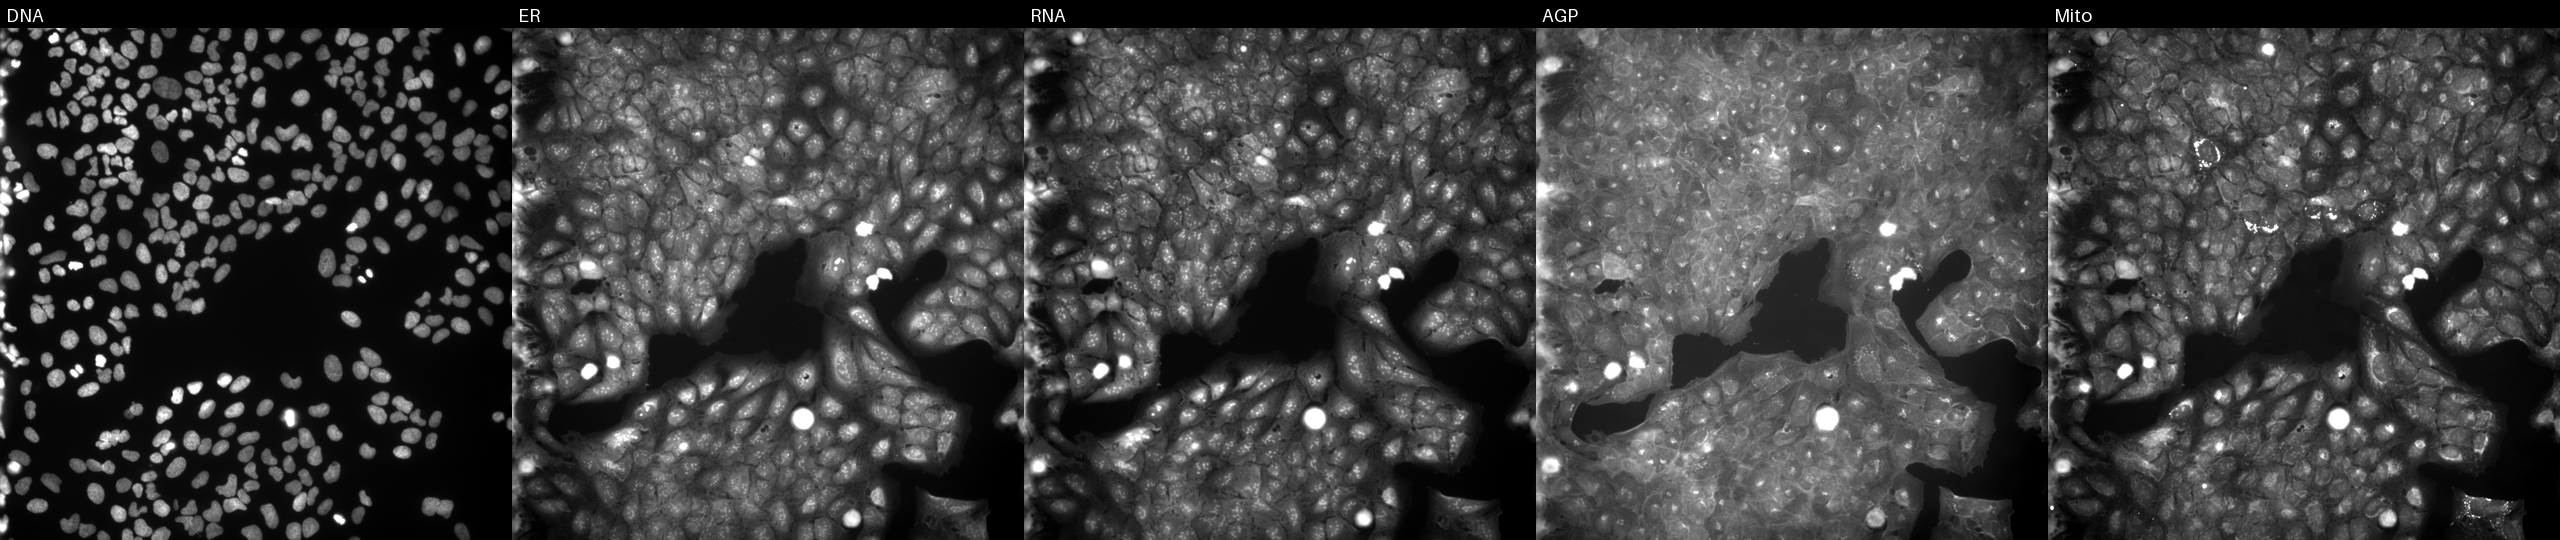
High-content fluorescence microscopy (Cell Painting). Cell line: U2OS. Perturbation: exposed to a small-molecule compound (JUMP id JCP2022_033809). Channels (left→right): DNA, ER, RNA, AGP, and Mito.